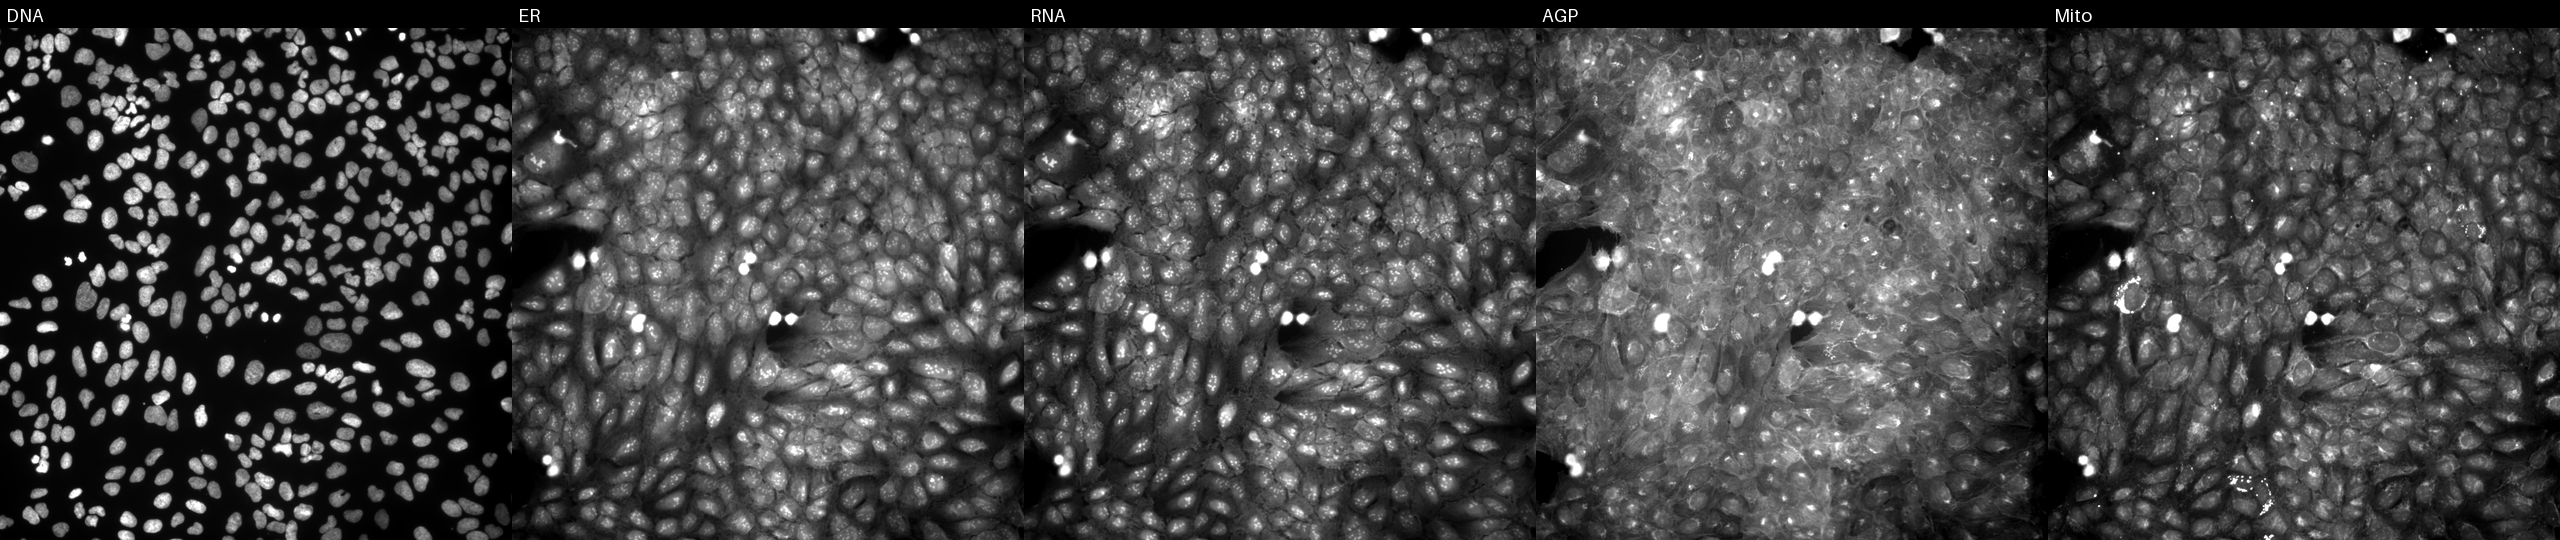
JUMP Cell Painting — COMPOUND plate. U2OS cells treated with a small-molecule compound (InChIKey OBKVEGSZDNHKMF-UHFFFAOYSA-N). Channels (left→right): DNA, ER, RNA, AGP, and Mito.